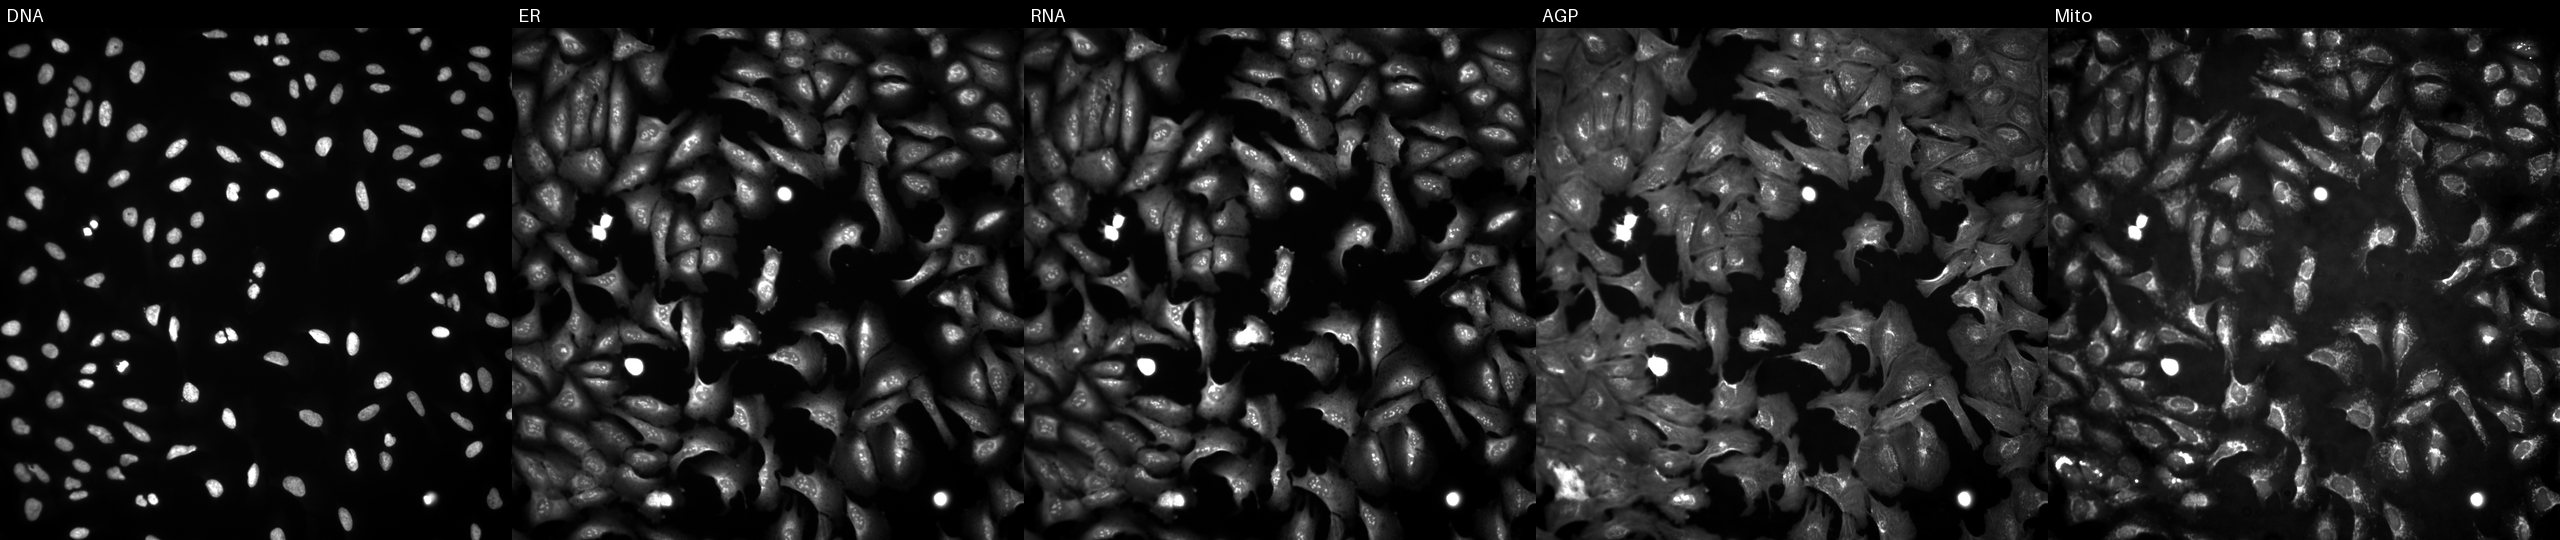
This image strip shows the five Cell Painting channels for a single field of U2OS cells with DEFB118 overexpressed (ORF) (JUMP id JCP2022_904423). Panels show, left to right, Hoechst 33342, concanavalin A, SYTO 14, phalloidin and WGA, MitoTracker.